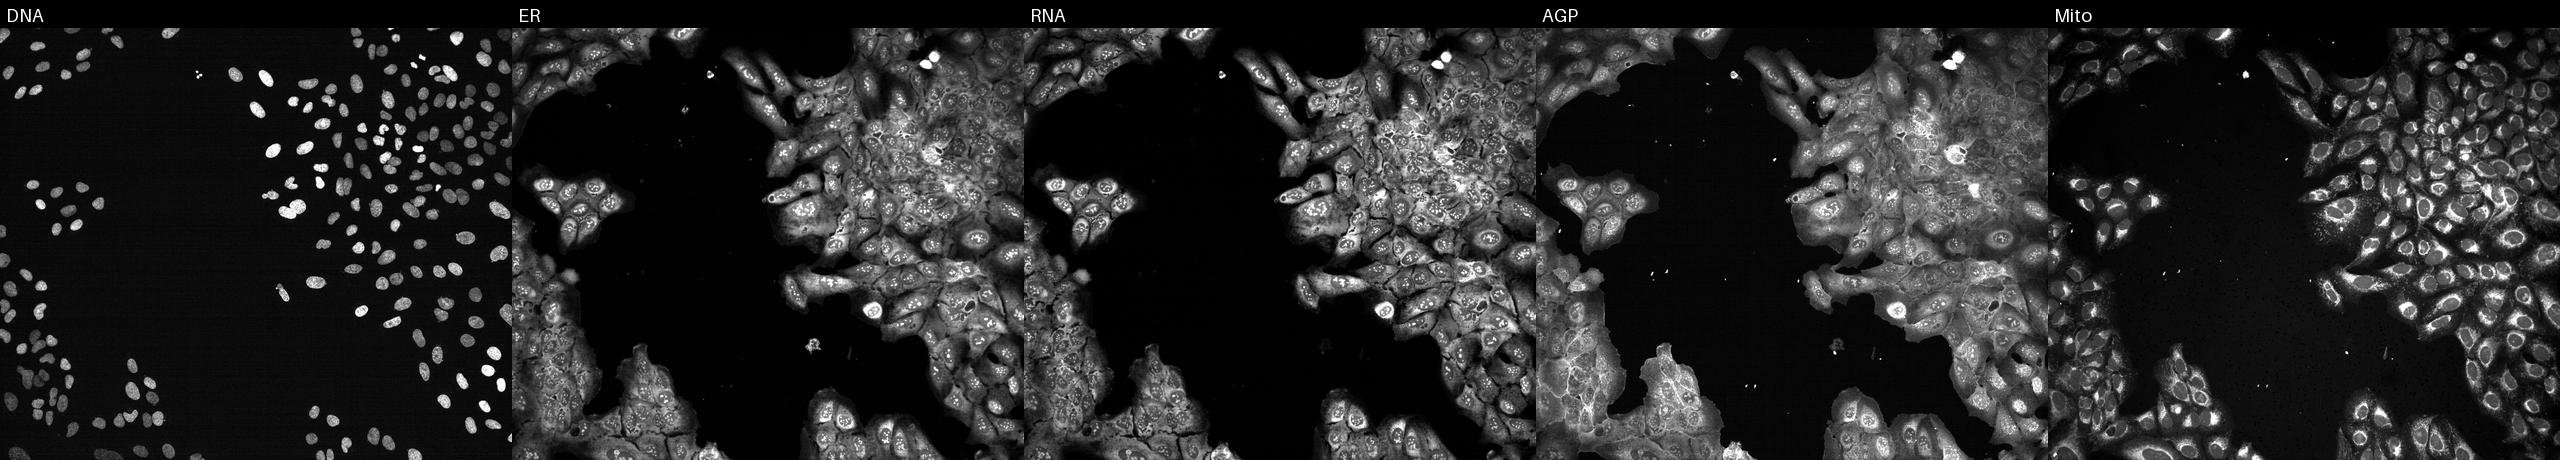
U2OS cells, Cell Painting assay, CRISPR-edited to disrupt RAB32 (JUMP id JCP2022_805763). Channels (left→right): DNA, ER, RNA, AGP, and Mito. Each panel is percentile-stretched 16-bit fluorescence.